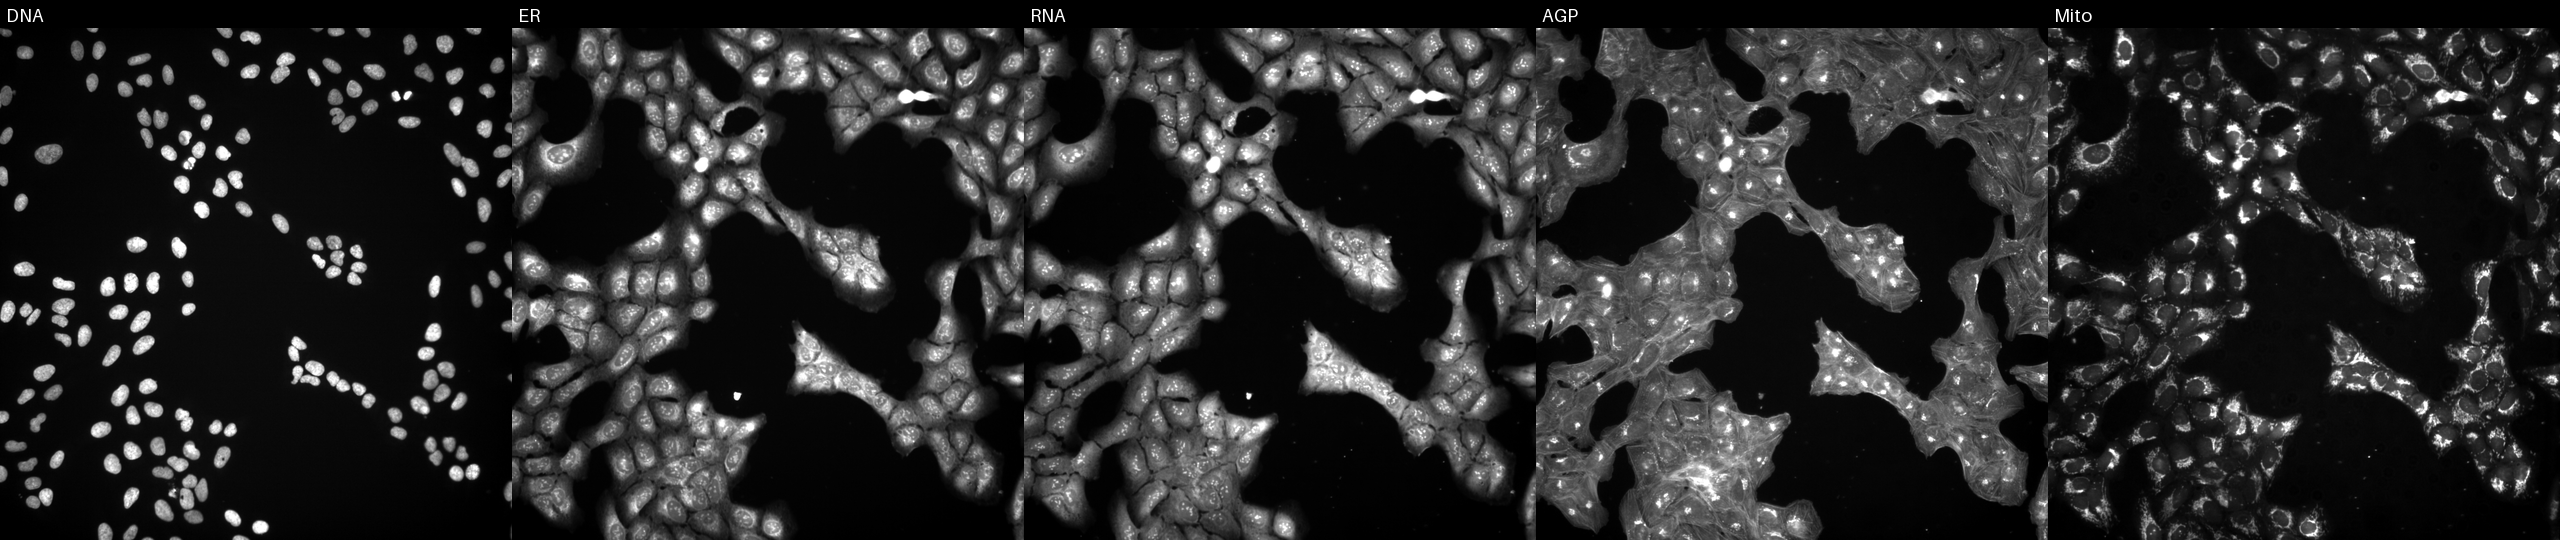
U2OS cells, Cell Painting assay, treated with a small-molecule compound (InChIKey MTGYYBOADJNISY-UHFFFAOYSA-N) [SMILES: COc1ccc2[nH]c(=NC3=NCCC3)sc2c1]. The five panels, left to right, show DNA (nuclei); ER (endoplasmic reticulum); RNA (nucleoli and cytoplasmic RNA); AGP (actin cytoskeleton, Golgi, and plasma membrane); Mito (mitochondria). Each panel is percentile-stretched 16-bit fluorescence.